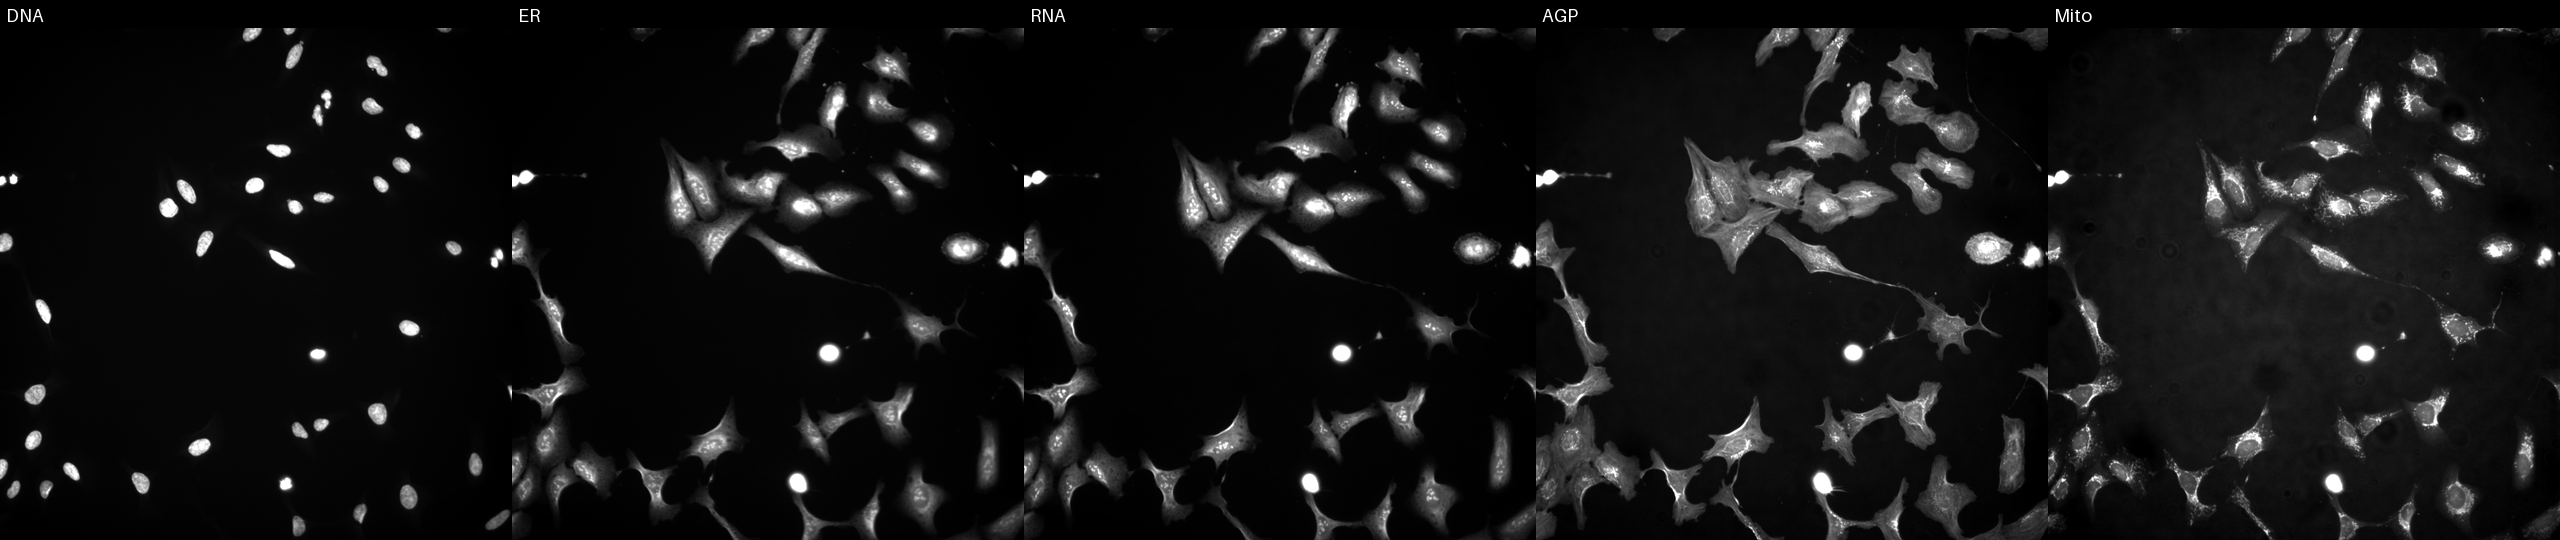
U2OS cells, Cell Painting assay, expressing eGFP (ORF positive control). Channels (left→right): DNA (nuclei); ER (endoplasmic reticulum); RNA (nucleoli and cytoplasmic RNA); AGP (actin cytoskeleton, Golgi, and plasma membrane); Mito (mitochondria). Each panel is percentile-stretched 16-bit fluorescence.